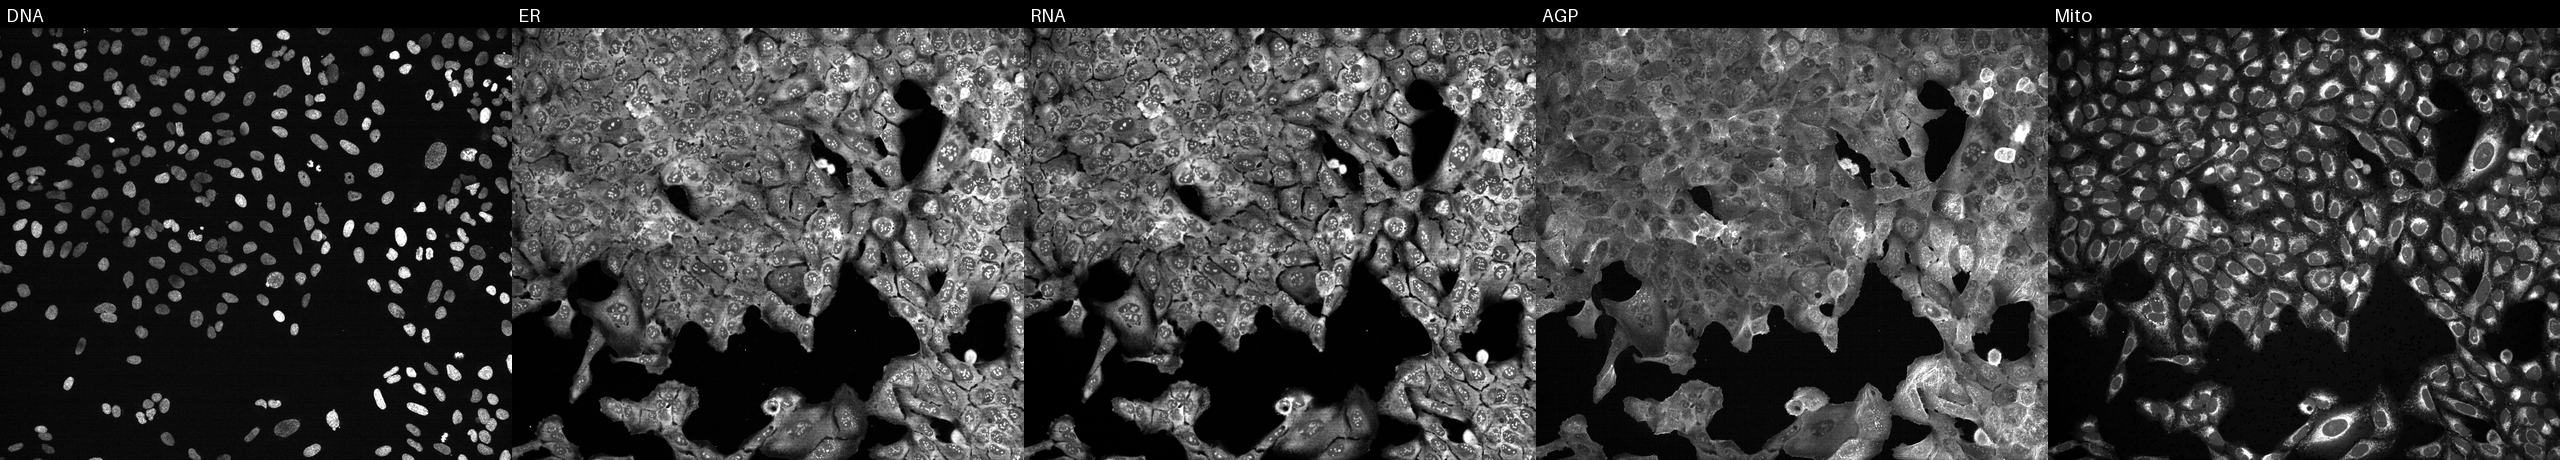
Channels (left→right): DNA (nuclei); ER (endoplasmic reticulum); RNA (nucleoli and cytoplasmic RNA); AGP (actin cytoskeleton, Golgi, and plasma membrane); Mito (mitochondria). U2OS osteosarcoma cells following CRISPR knockout of RAB1A. Cell Painting assay, JUMP-CP dataset.